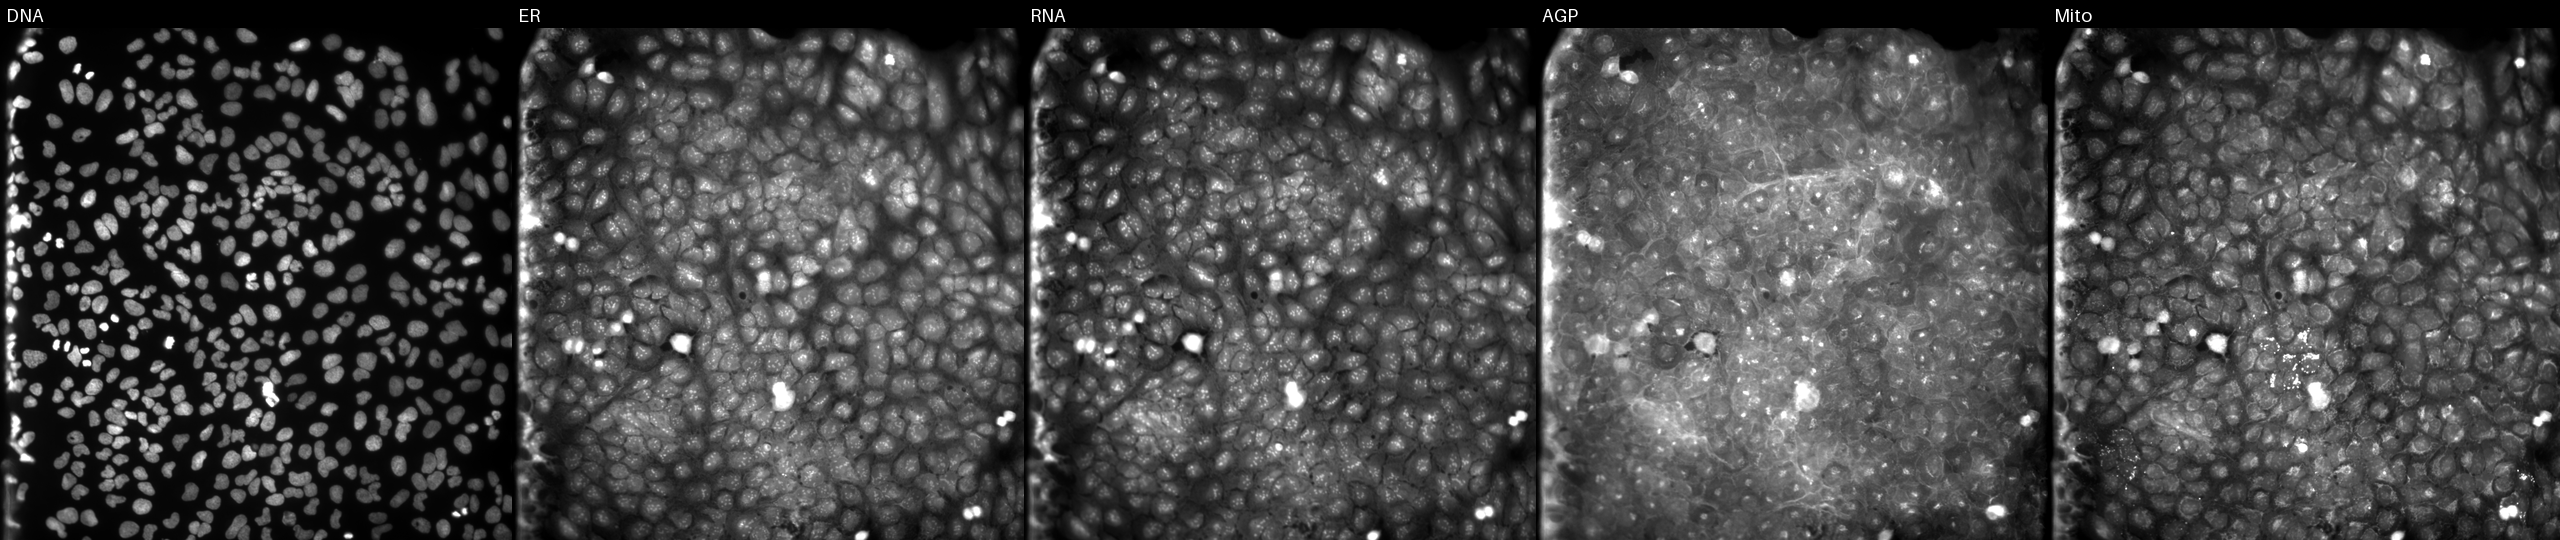
U2OS cells, Cell Painting assay, treated with a small-molecule compound (InChIKey DPHOKLZALQVXFM-UHFFFAOYSA-N) (JUMP id JCP2022_017364). From left to right: DNA, ER, RNA, AGP, and Mito. Each panel is percentile-stretched 16-bit fluorescence. Source 9, plate GR00003382, well Y06.